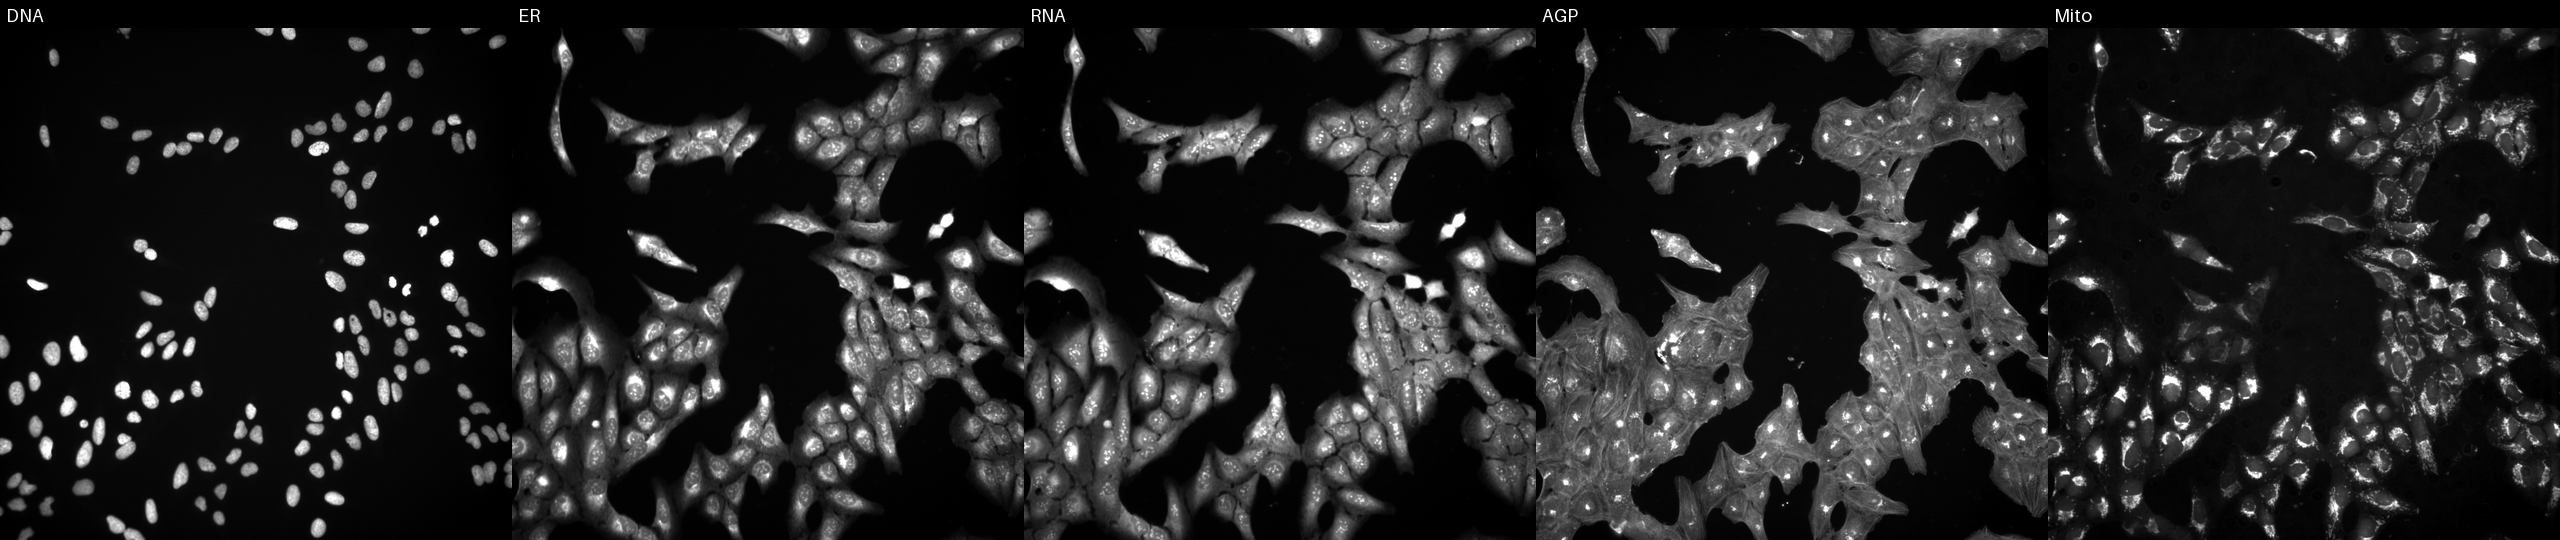
JUMP Cell Painting — COMPOUND plate. U2OS cells exposed to DMSO alone as a negative control. The five panels, left to right, show DNA (nuclei); ER (endoplasmic reticulum); RNA (nucleoli and cytoplasmic RNA); AGP (actin cytoskeleton, Golgi, and plasma membrane); Mito (mitochondria).